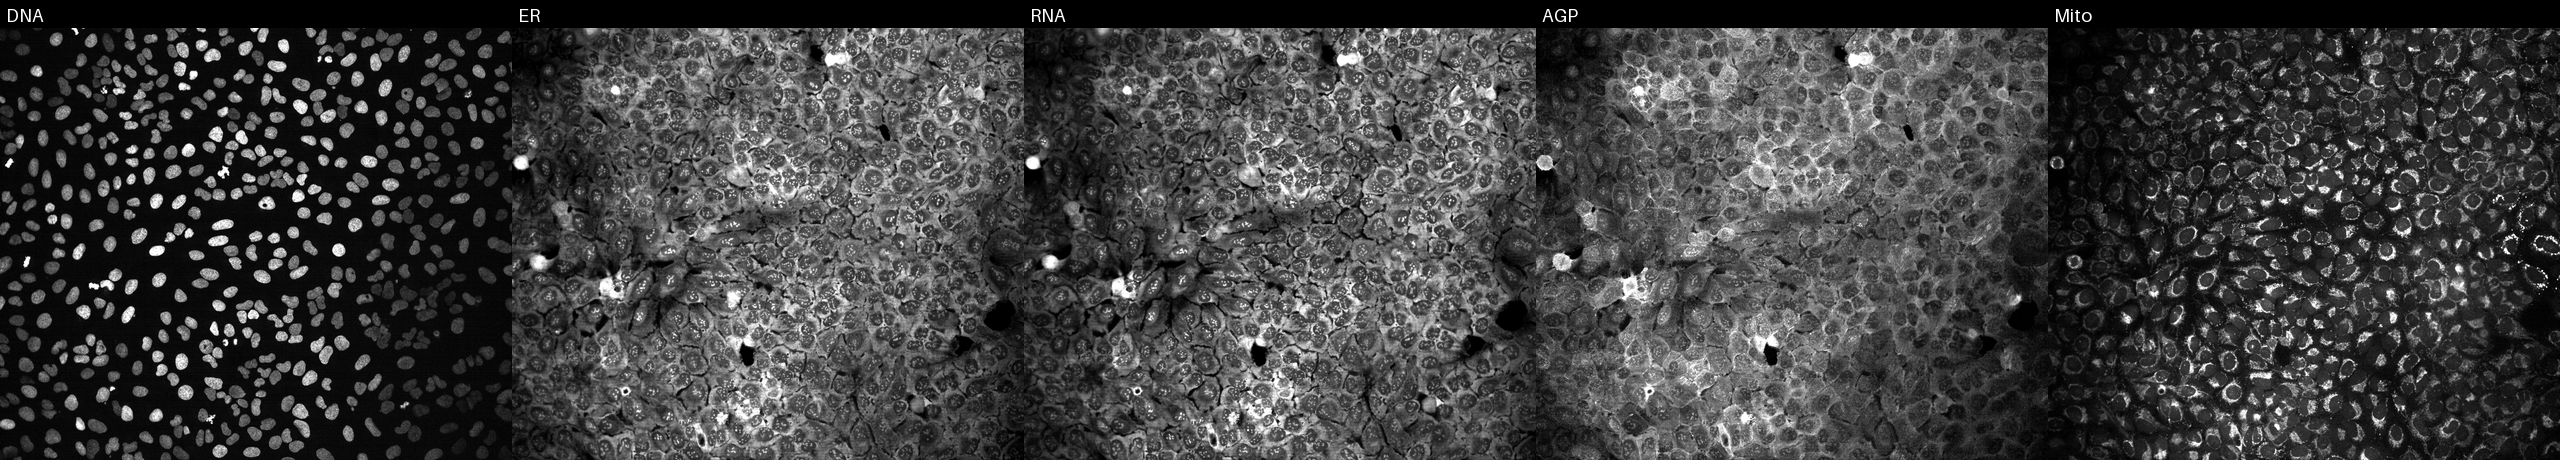
JUMP Cell Painting — CRISPR plate. U2OS cells with a non-targeting CRISPR guide (negative control). The five panels, left to right, show DNA (nuclei); ER (endoplasmic reticulum); RNA (nucleoli and cytoplasmic RNA); AGP (actin cytoskeleton, Golgi, and plasma membrane); Mito (mitochondria).